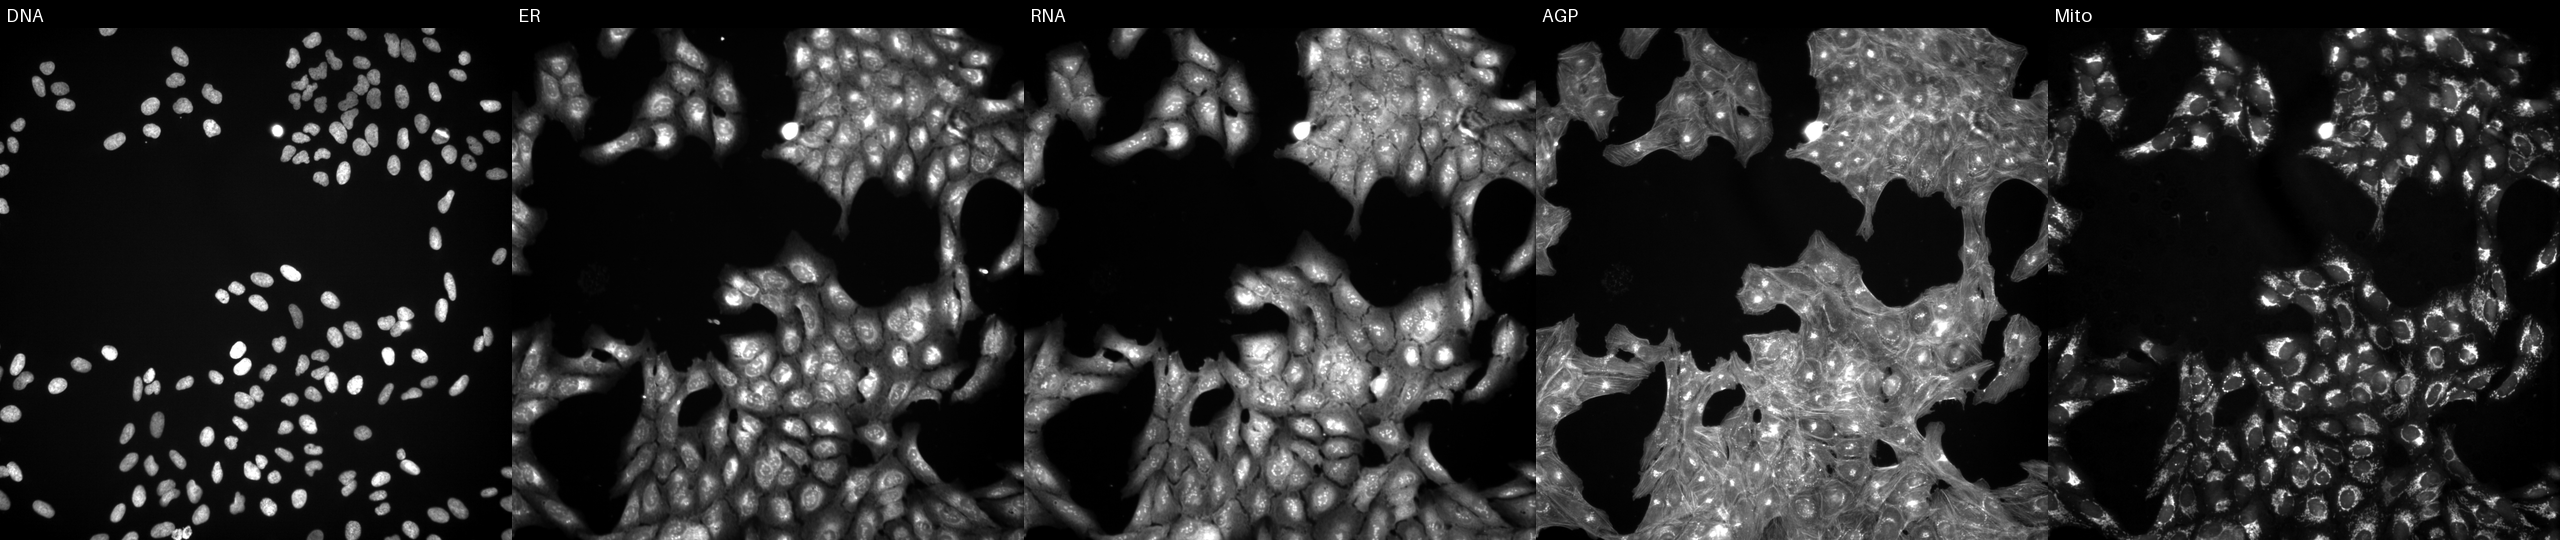
U2OS cells, Cell Painting assay, exposed to DMSO alone as a negative control. Channels (left→right): DNA (nuclei); ER (endoplasmic reticulum); RNA (nucleoli and cytoplasmic RNA); AGP (actin cytoskeleton, Golgi, and plasma membrane); Mito (mitochondria). Each panel is percentile-stretched 16-bit fluorescence.